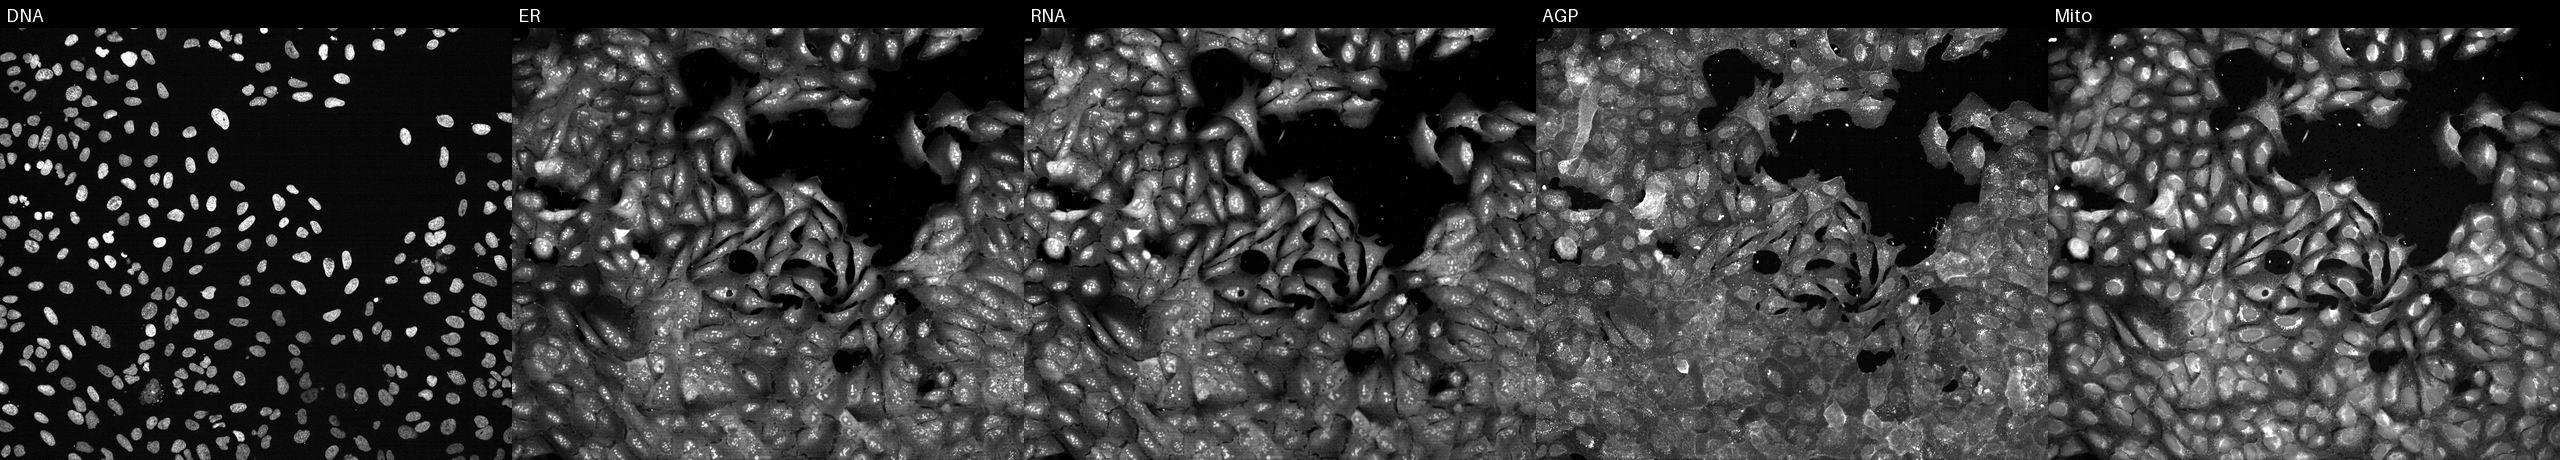
Five-channel Cell Painting image of U2OS cells with SLC11A2 knocked out by CRISPR. Panels show, left to right, Hoechst 33342, concanavalin A, SYTO 14, phalloidin and WGA, MitoTracker.